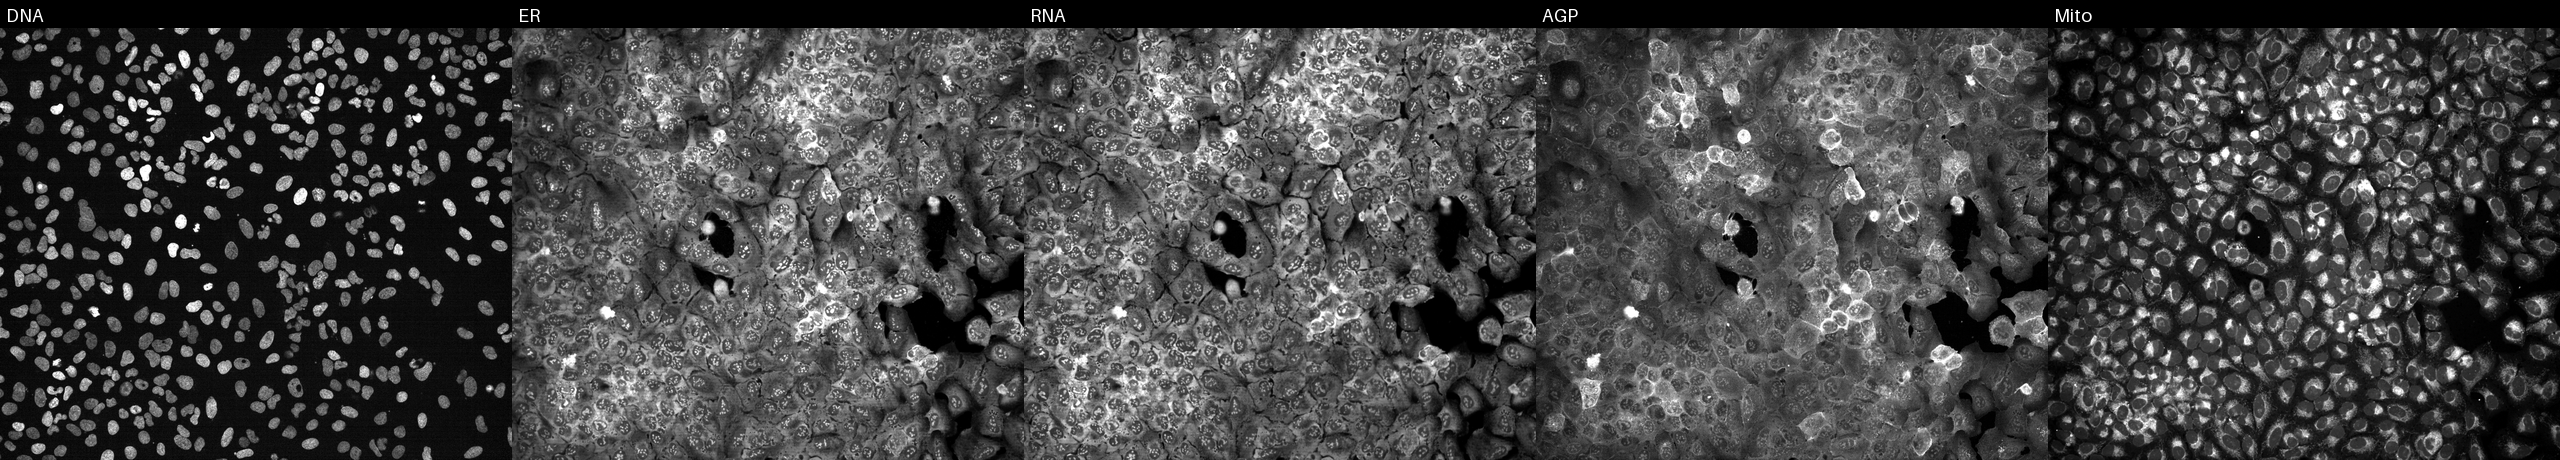
This image strip shows the five Cell Painting channels for a single field of U2OS cells with SLC22A5 knocked out by CRISPR (JUMP id JCP2022_806426). From left to right: DNA, ER, RNA, AGP, and Mito.